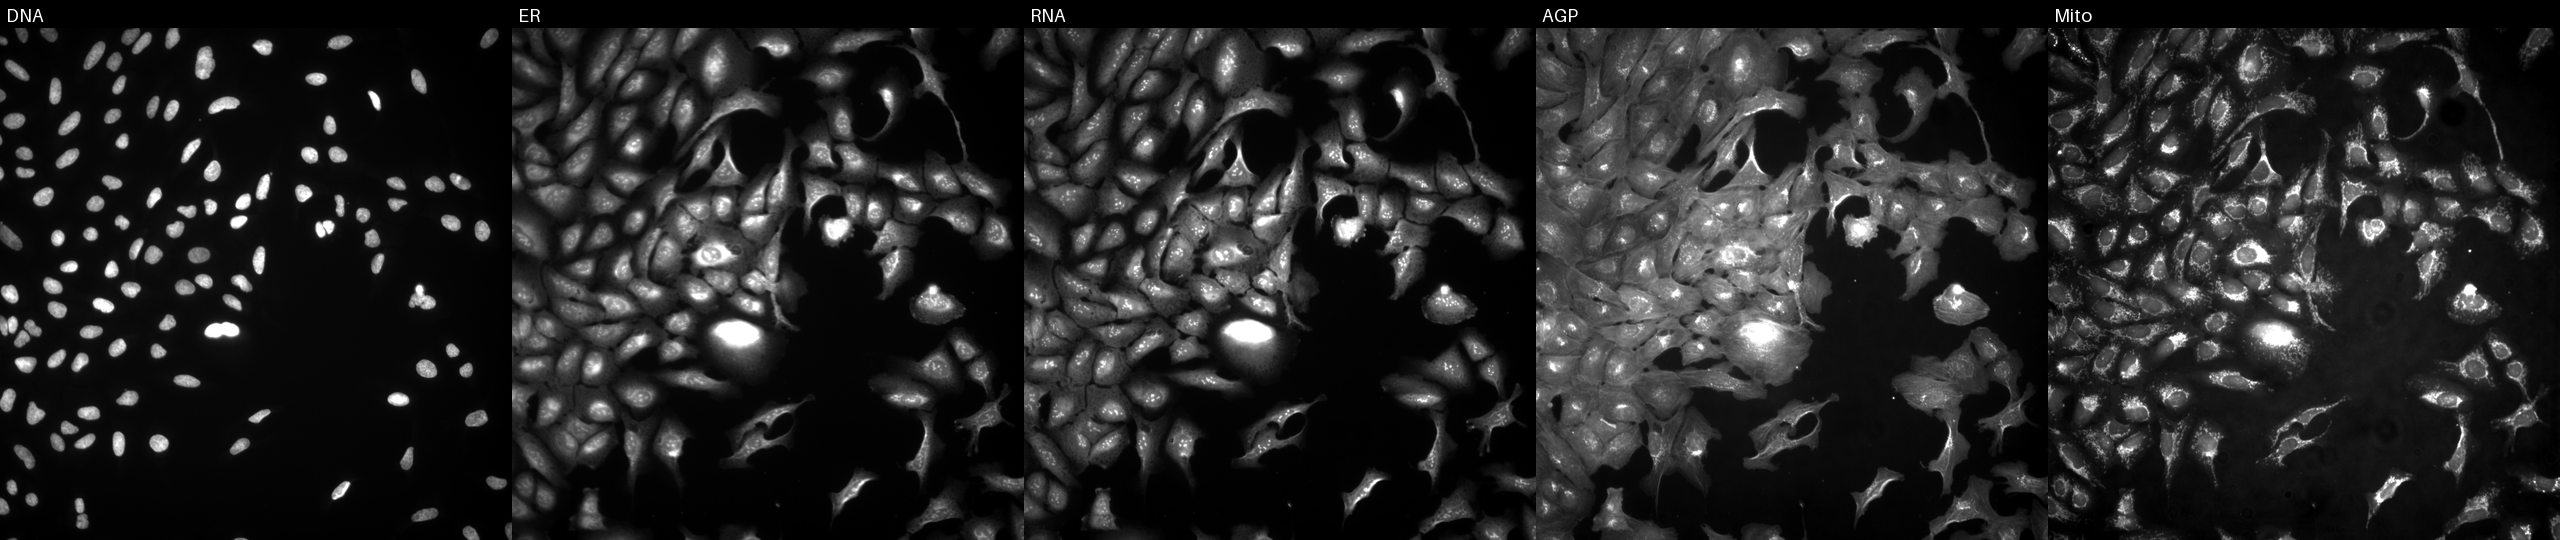
JUMP Cell Painting — ORF plate. U2OS cells transduced with an ORF construct for TUFT1. From left to right: DNA, ER, RNA, AGP, and Mito.